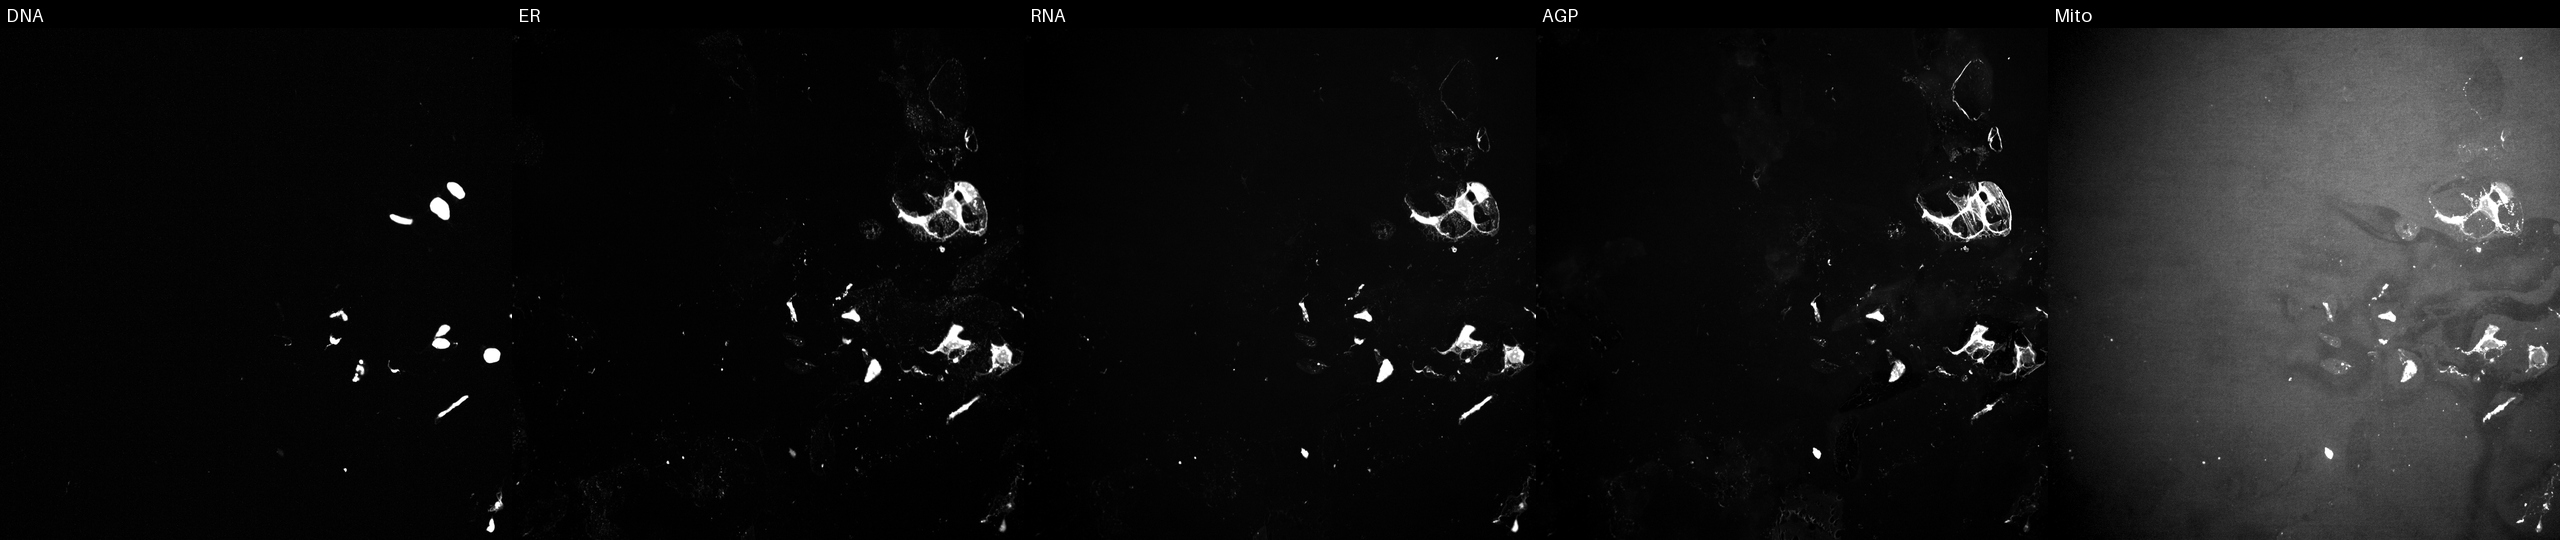
High-content fluorescence microscopy (Cell Painting). Cell line: U2OS. Perturbation: treated with a small-molecule compound. The five panels, left to right, show DNA (nuclei); ER (endoplasmic reticulum); RNA (nucleoli and cytoplasmic RNA); AGP (actin cytoskeleton, Golgi, and plasma membrane); Mito (mitochondria). Source 10, plate Dest210727-153003, well B24.